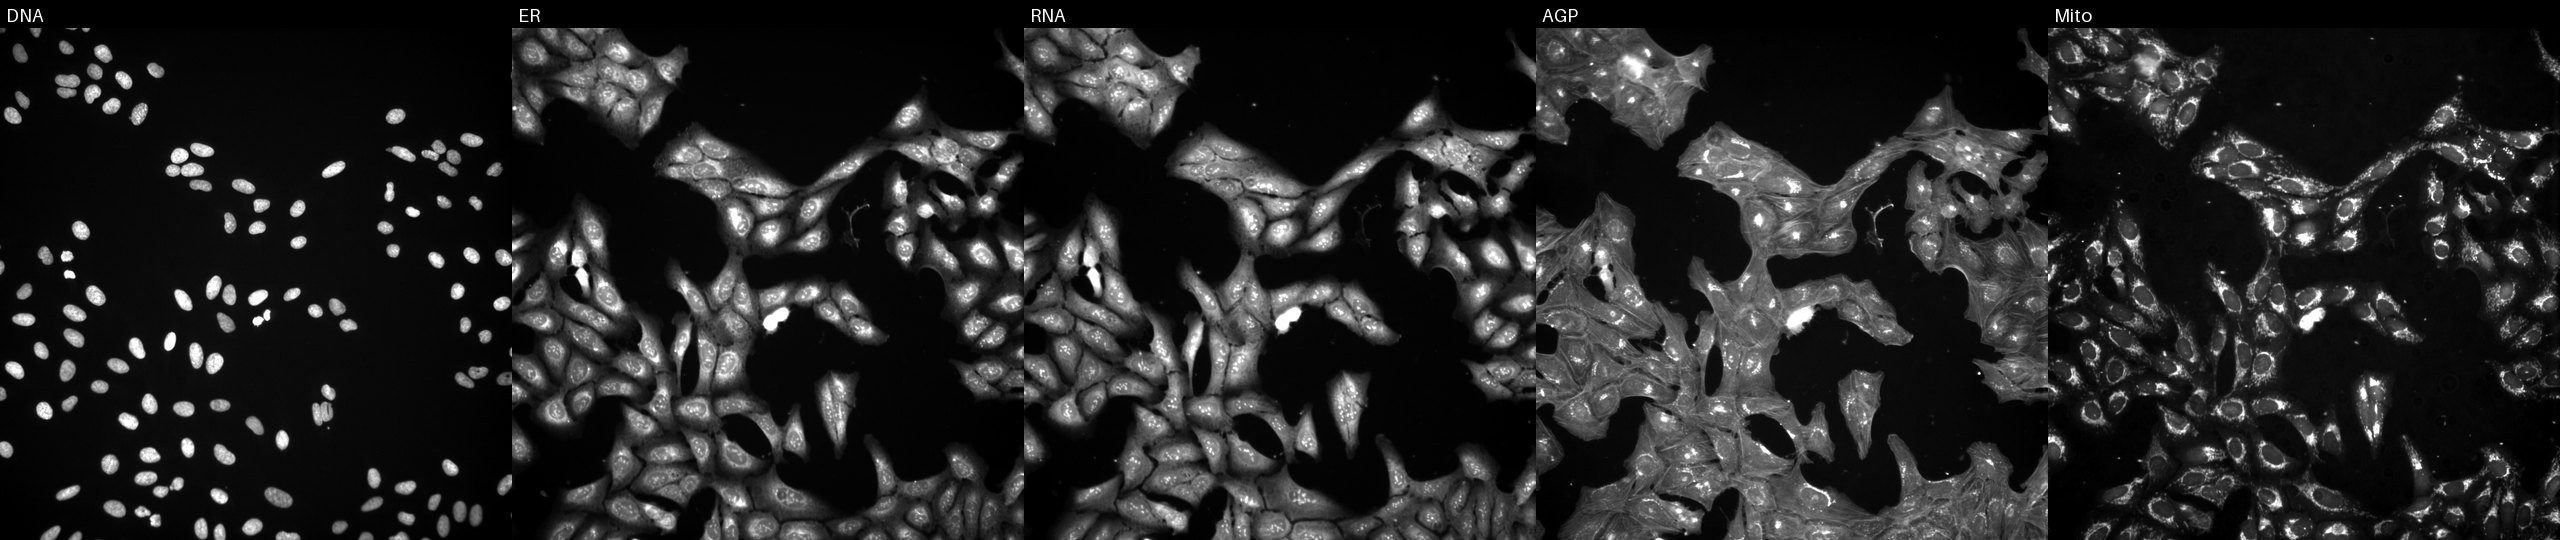
The five panels, left to right, show Hoechst 33342, concanavalin A, SYTO 14, phalloidin and WGA, MitoTracker. U2OS osteosarcoma cells exposed to a small-molecule compound (InChIKey IBAQFPQHRJAVAV-UHFFFAOYSA-N) (JUMP id JCP2022_033936). Cell Painting assay, JUMP-CP dataset.